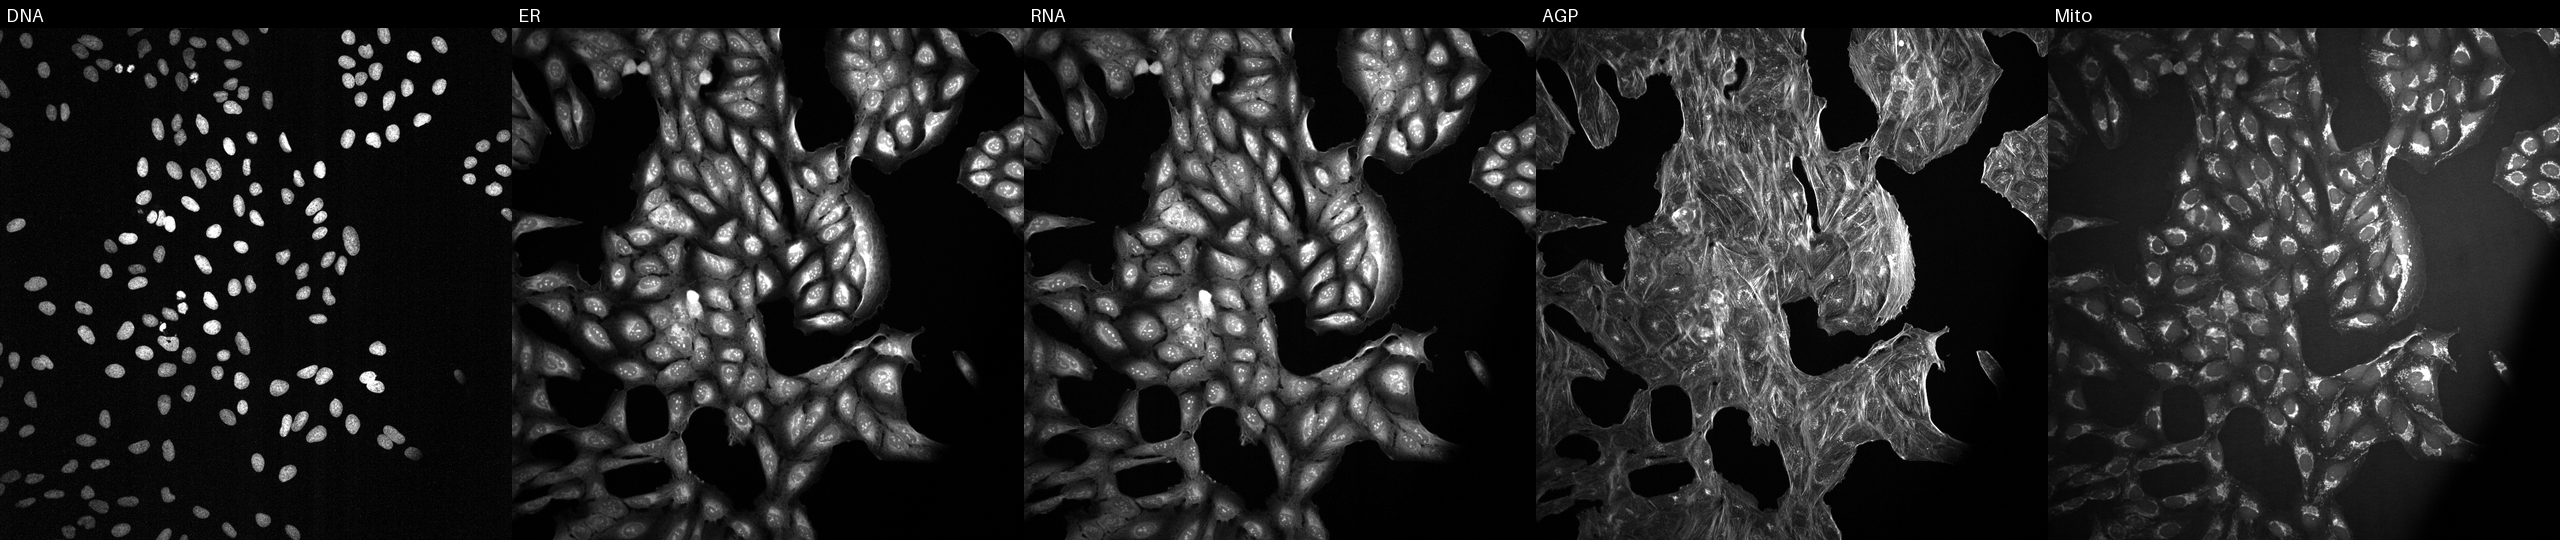
High-content fluorescence microscopy (Cell Painting). Cell line: U2OS. Perturbation: treated with DMSO vehicle only (negative control) (JUMP id JCP2022_033924). From left to right: DNA, ER, RNA, AGP, and Mito.